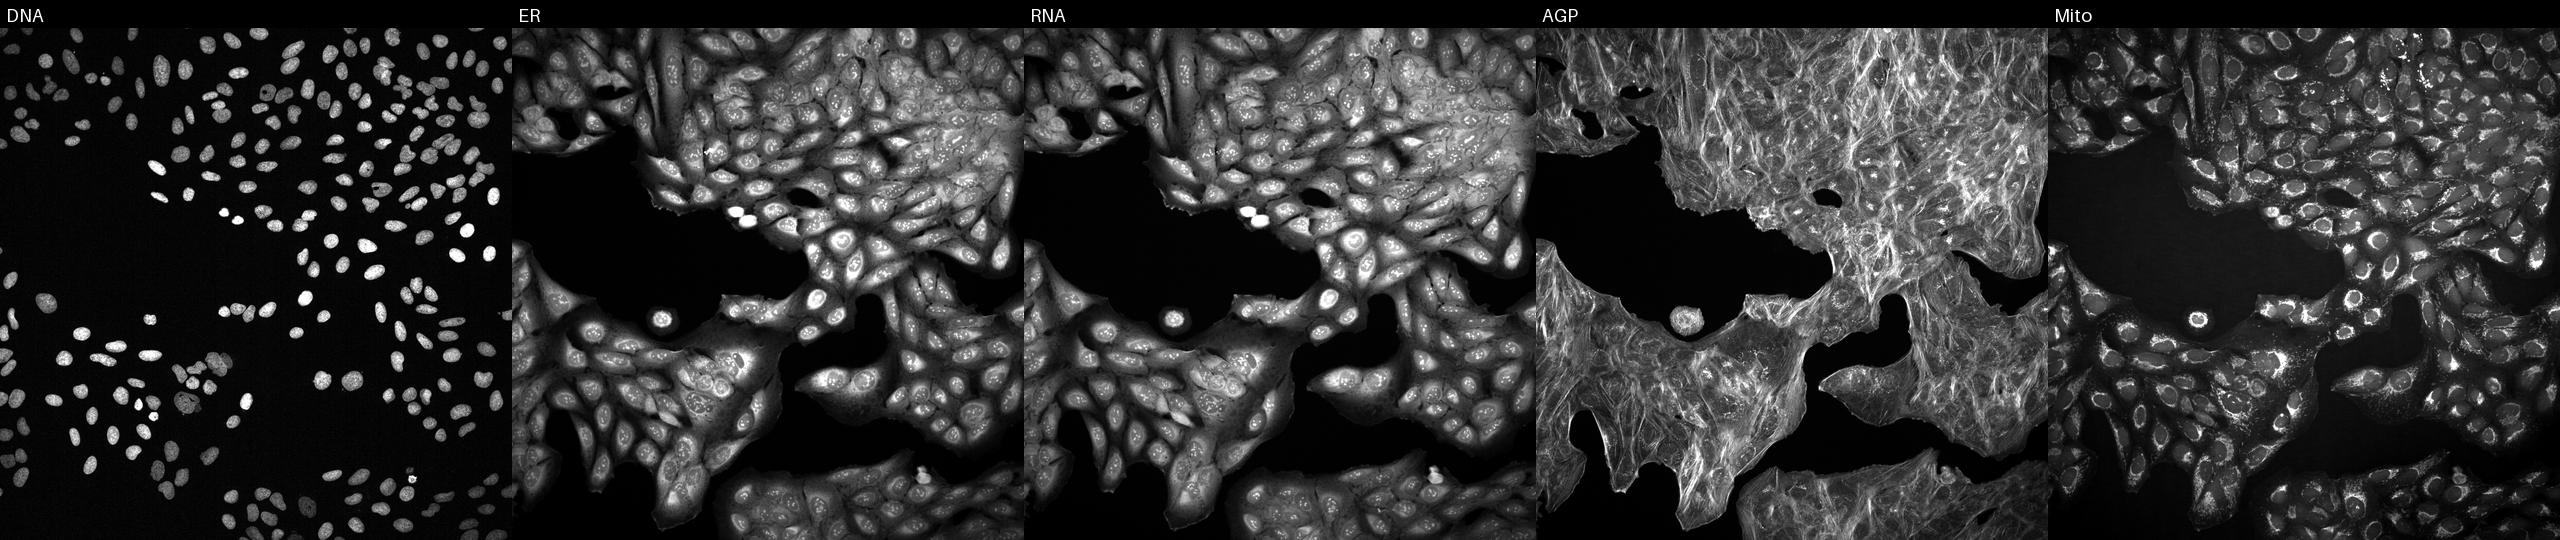
JUMP Cell Painting — COMPOUND plate. U2OS cells with an unidentified perturbation (not annotated in JUMP metadata). From left to right: DNA (nuclei); ER (endoplasmic reticulum); RNA (nucleoli and cytoplasmic RNA); AGP (actin cytoskeleton, Golgi, and plasma membrane); Mito (mitochondria).